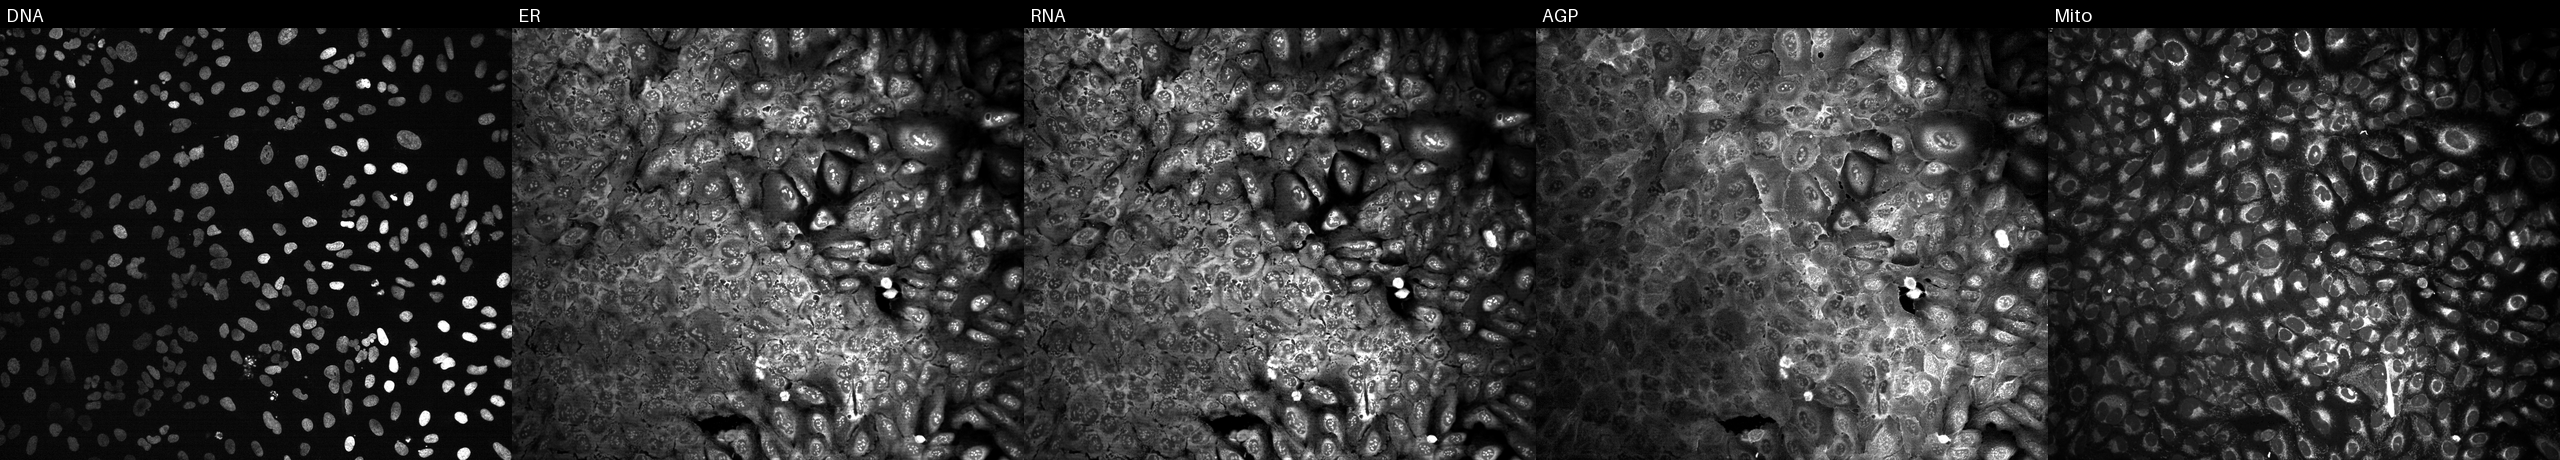
This image strip shows the five Cell Painting channels for a single field of U2OS cells with EXT2 knocked out by CRISPR. Channels (left→right): DNA (nuclei); ER (endoplasmic reticulum); RNA (nucleoli and cytoplasmic RNA); AGP (actin cytoskeleton, Golgi, and plasma membrane); Mito (mitochondria). Source 13, plate CP-CC9-R3-01, well A06.